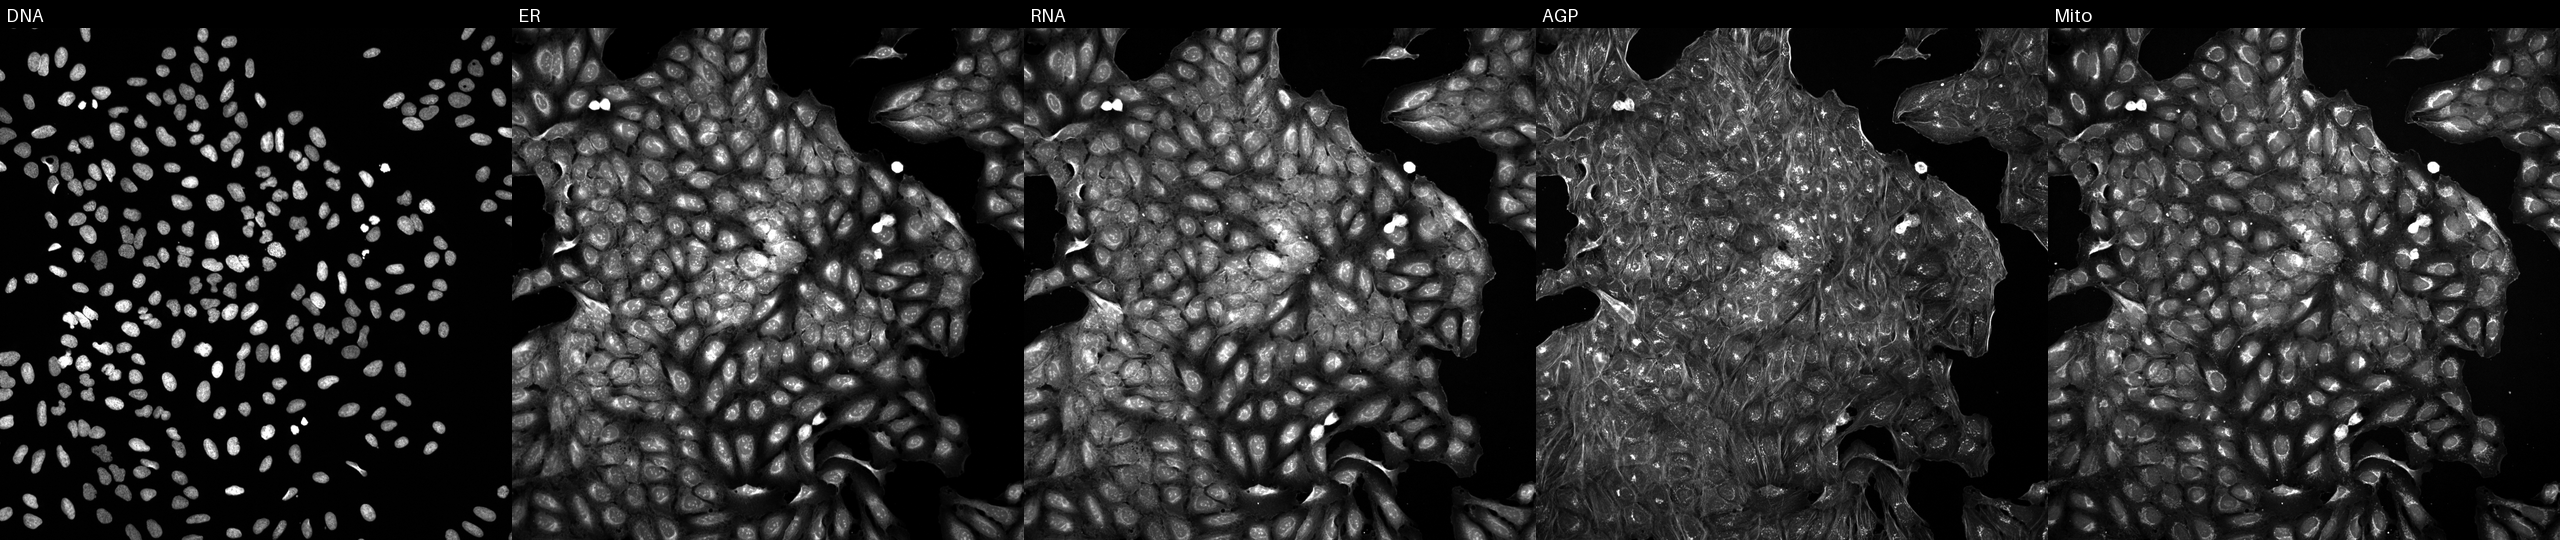
The five panels, left to right, show DNA (nuclei); ER (endoplasmic reticulum); RNA (nucleoli and cytoplasmic RNA); AGP (actin cytoskeleton, Golgi, and plasma membrane); Mito (mitochondria). U2OS osteosarcoma cells exposed to a small-molecule compound (JUMP id JCP2022_067303). Cell Painting assay, JUMP-CP dataset. Source 5, plate APTJUM105, well A08.